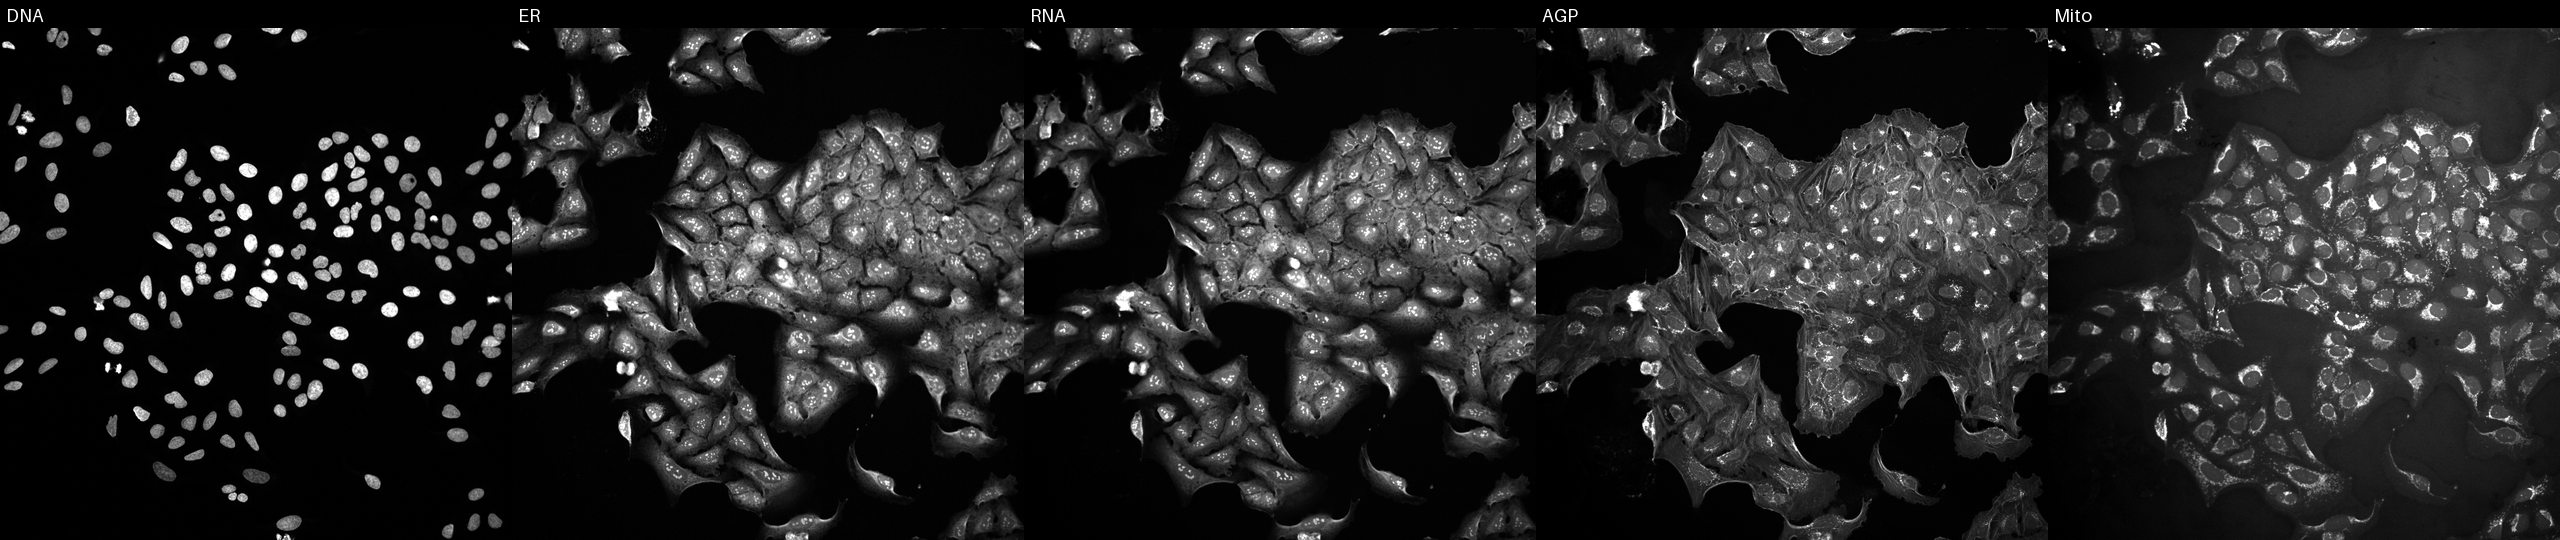
This image strip shows the five Cell Painting channels for a single field of U2OS cells treated with a small-molecule compound (JUMP id JCP2022_021974). The five panels, left to right, show DNA, ER, RNA, AGP, and Mito.